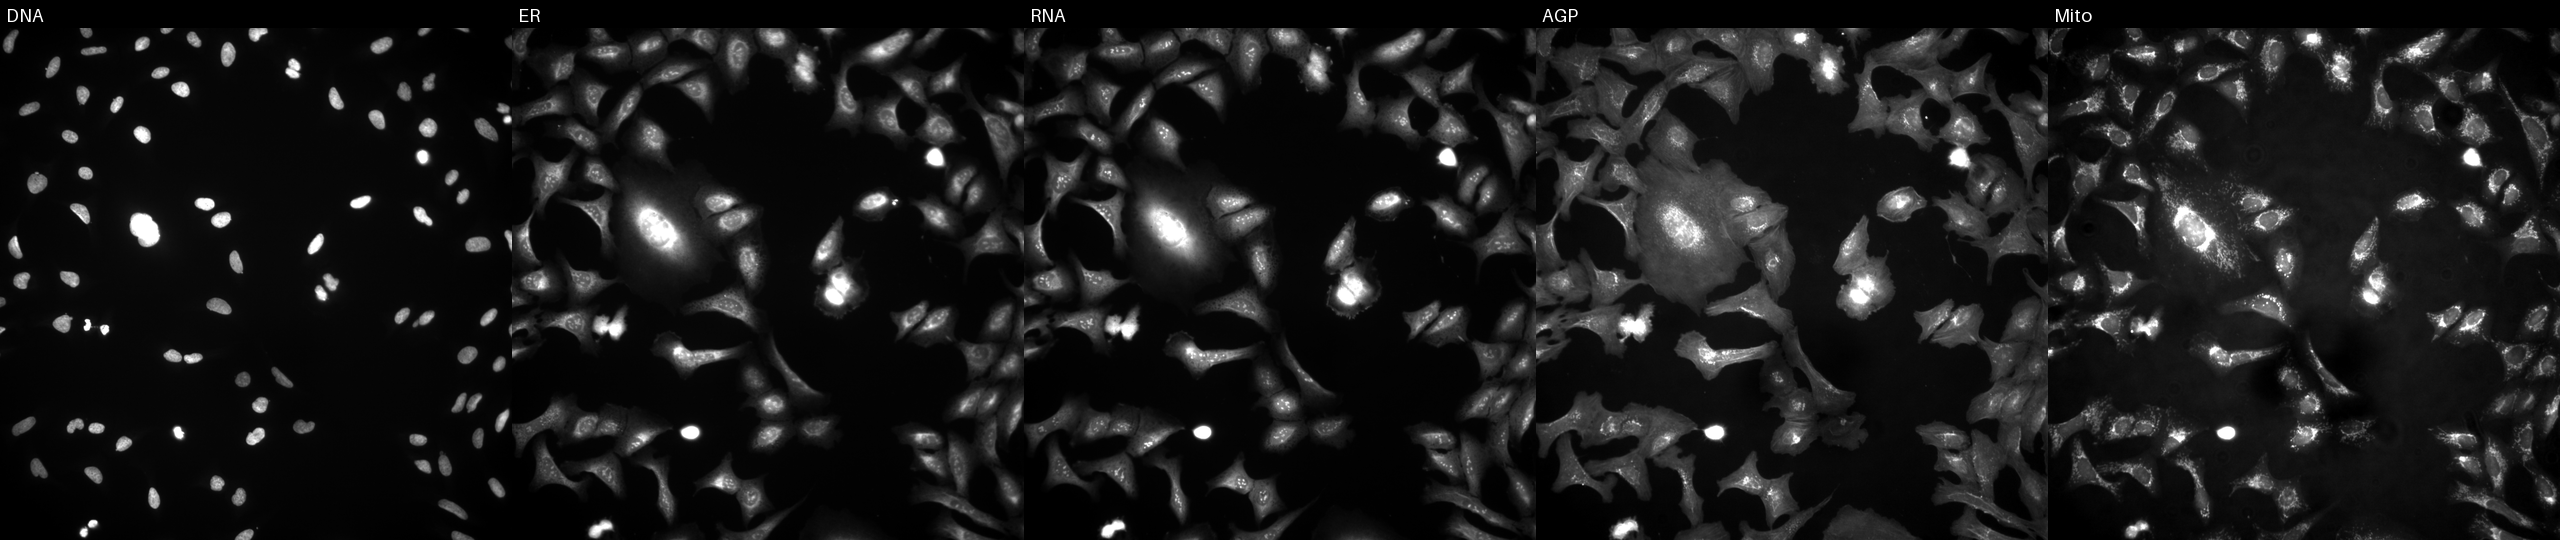
U2OS cells, Cell Painting assay, with MED17 overexpressed (ORF) (JUMP id JCP2022_906933). The five panels, left to right, show Hoechst 33342, concanavalin A, SYTO 14, phalloidin and WGA, MitoTracker. Each panel is percentile-stretched 16-bit fluorescence.